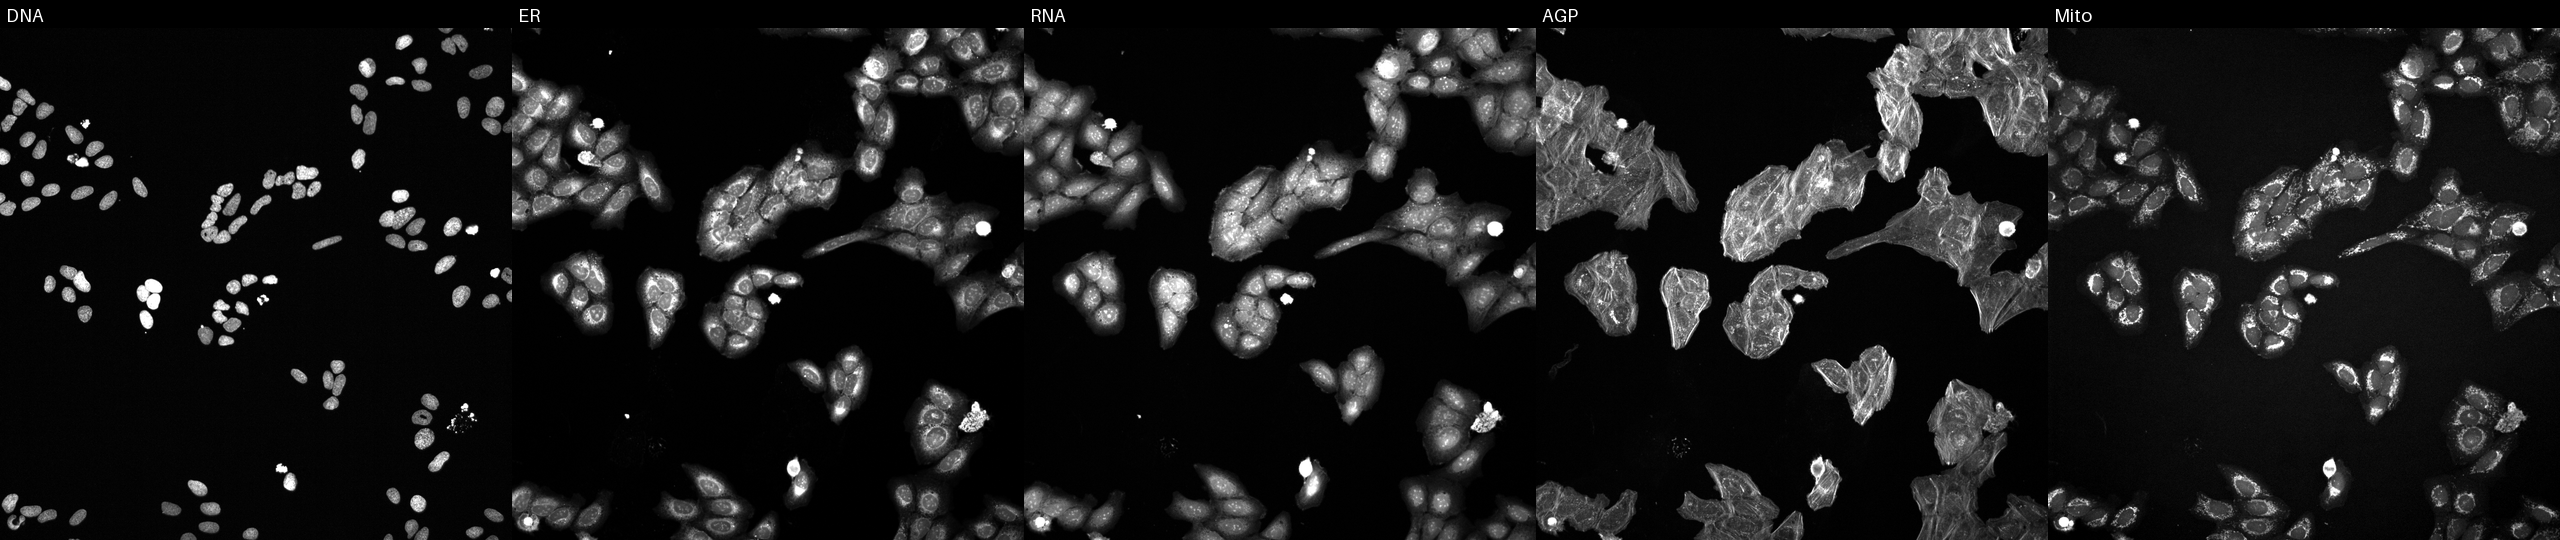
This image strip shows the five Cell Painting channels for a single field of U2OS cells perturbed with a small-molecule compound (InChIKey XXJWYDDUDKYVKI-UHFFFAOYSA-N). Panels show, left to right, DNA, ER, RNA, AGP, and Mito.